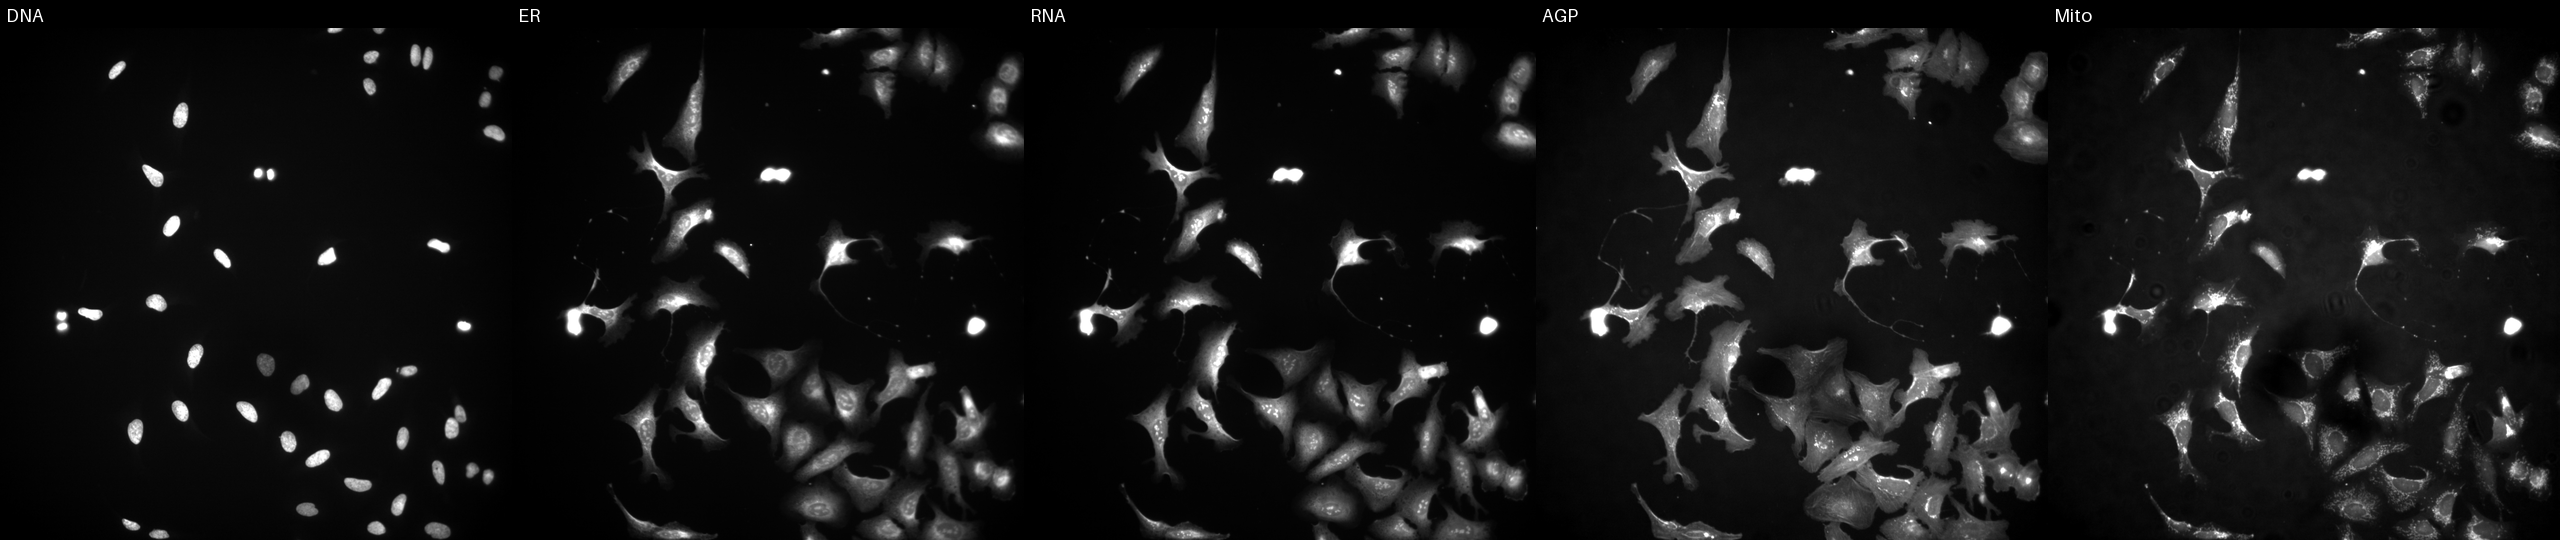
JUMP Cell Painting — ORF plate. U2OS cells untreated (empty-well control) (JUMP id JCP2022_999999). Channels (left→right): DNA (nuclei); ER (endoplasmic reticulum); RNA (nucleoli and cytoplasmic RNA); AGP (actin cytoskeleton, Golgi, and plasma membrane); Mito (mitochondria). Source 4, plate BR00124790, well P22.